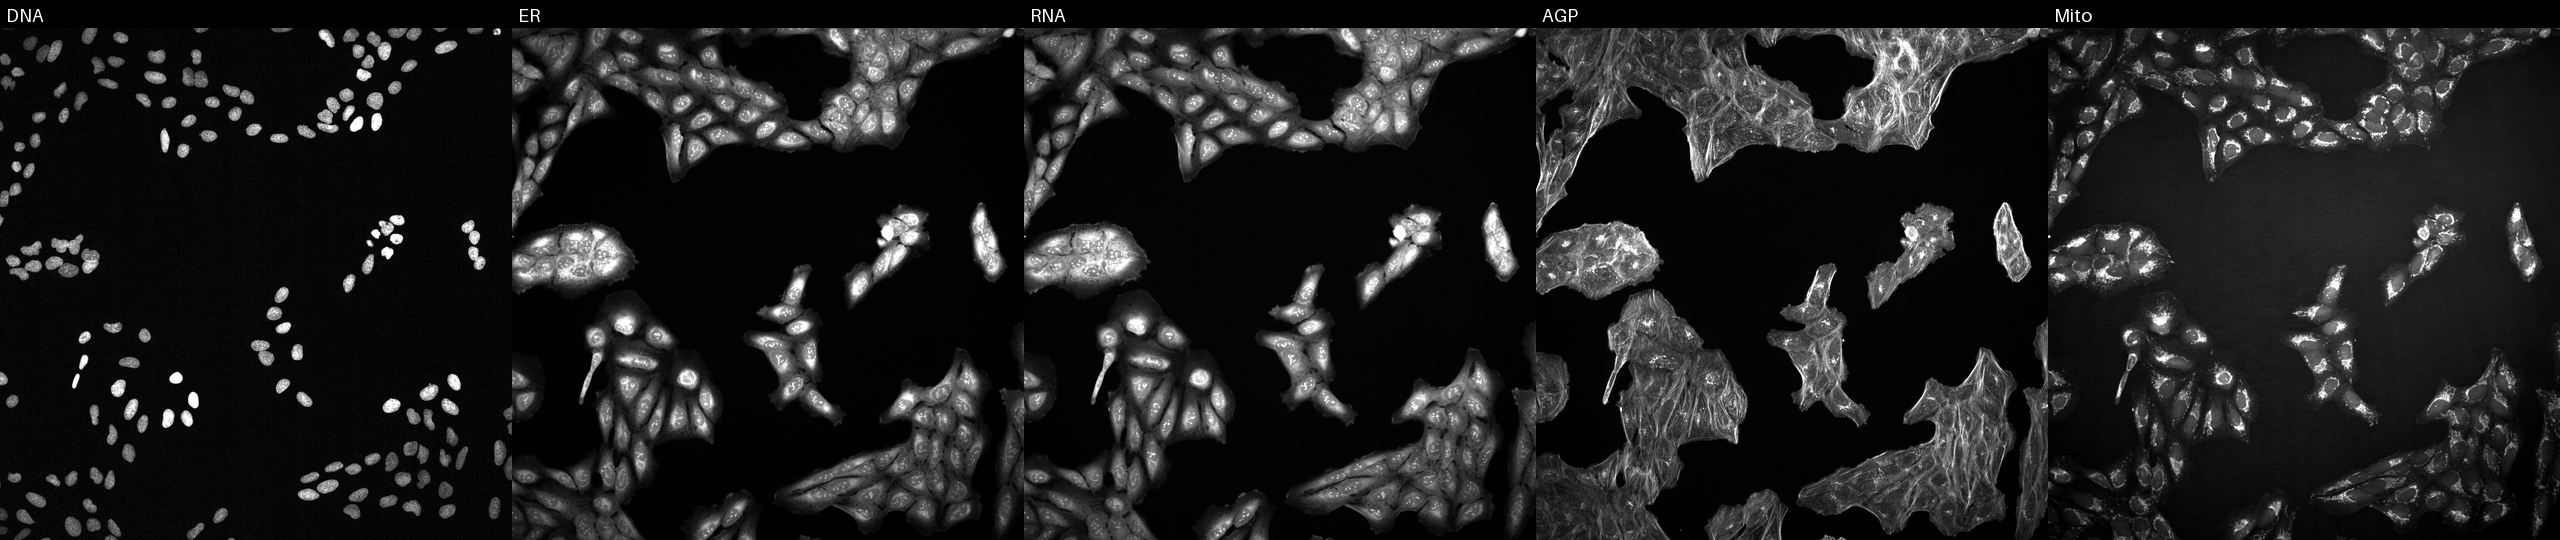
Five-channel Cell Painting image of U2OS cells treated with a small-molecule compound (InChIKey BGVLELSCIHASRV-UHFFFAOYSA-N) (JUMP id JCP2022_006270). Channels (left→right): Hoechst 33342, concanavalin A, SYTO 14, phalloidin and WGA, MitoTracker. Source 2, plate 1053600674, well F12.